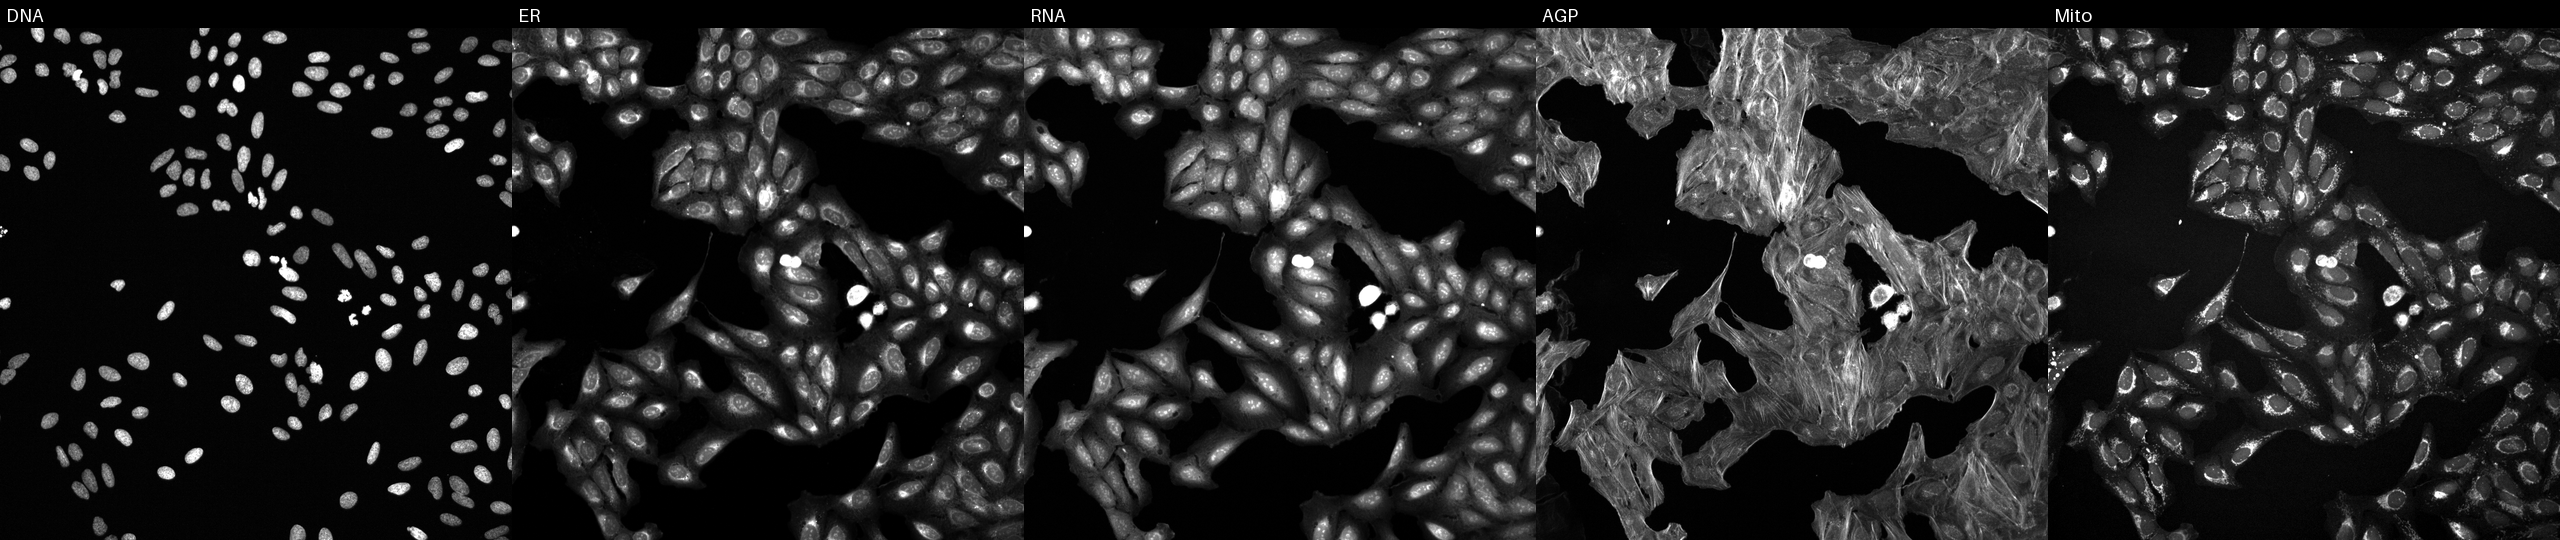
High-content fluorescence microscopy (Cell Painting). Cell line: U2OS. Perturbation: treated with DMSO vehicle only (negative control). Panels show, left to right, DNA, ER, RNA, AGP, and Mito.